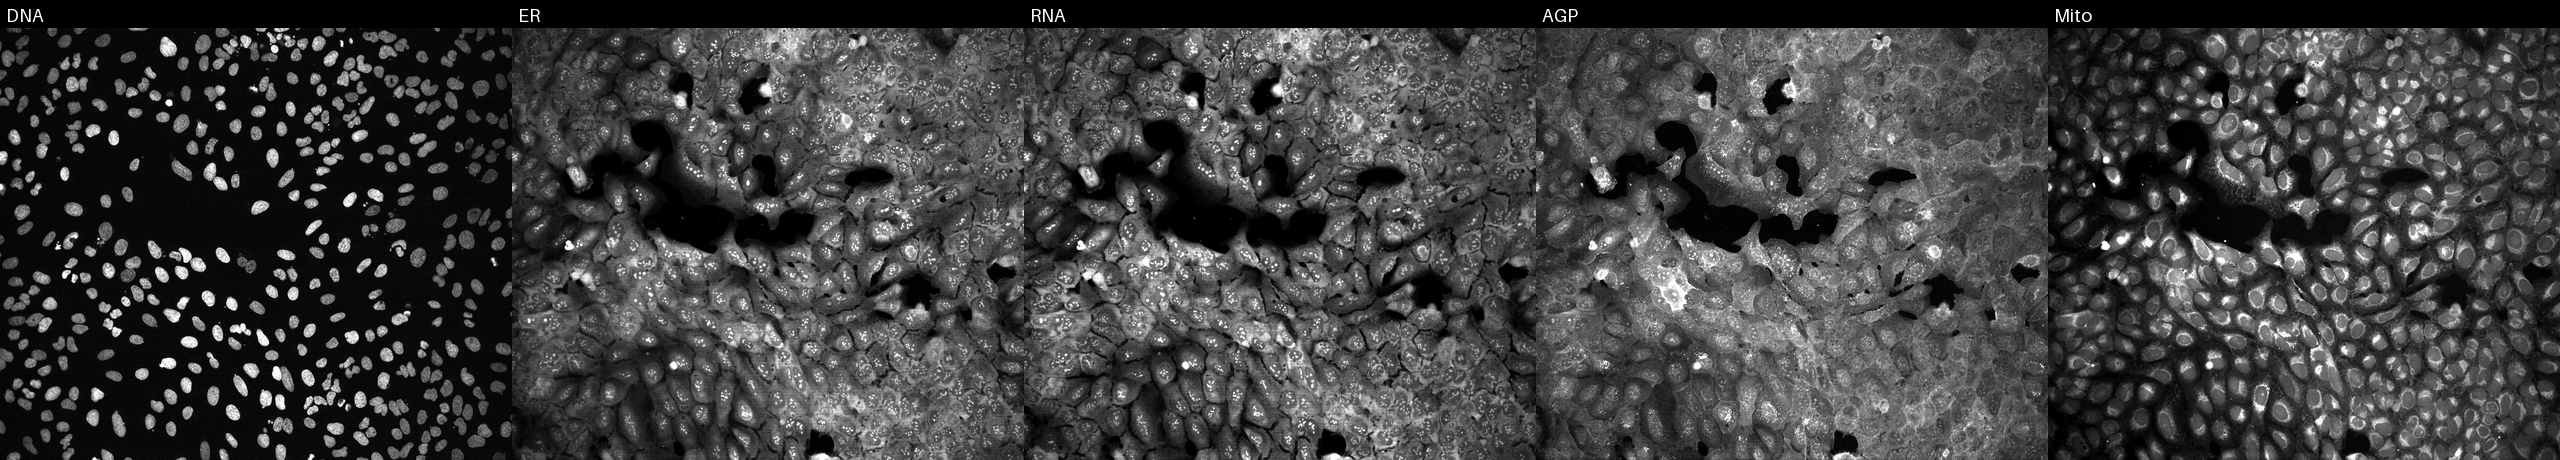
Five-channel Cell Painting image of U2OS cells following CRISPR knockout of NMNAT2 (JUMP id JCP2022_804622). Panels show, left to right, DNA, ER, RNA, AGP, and Mito. Source 13, plate CP-CC9-R5-01, well K20.